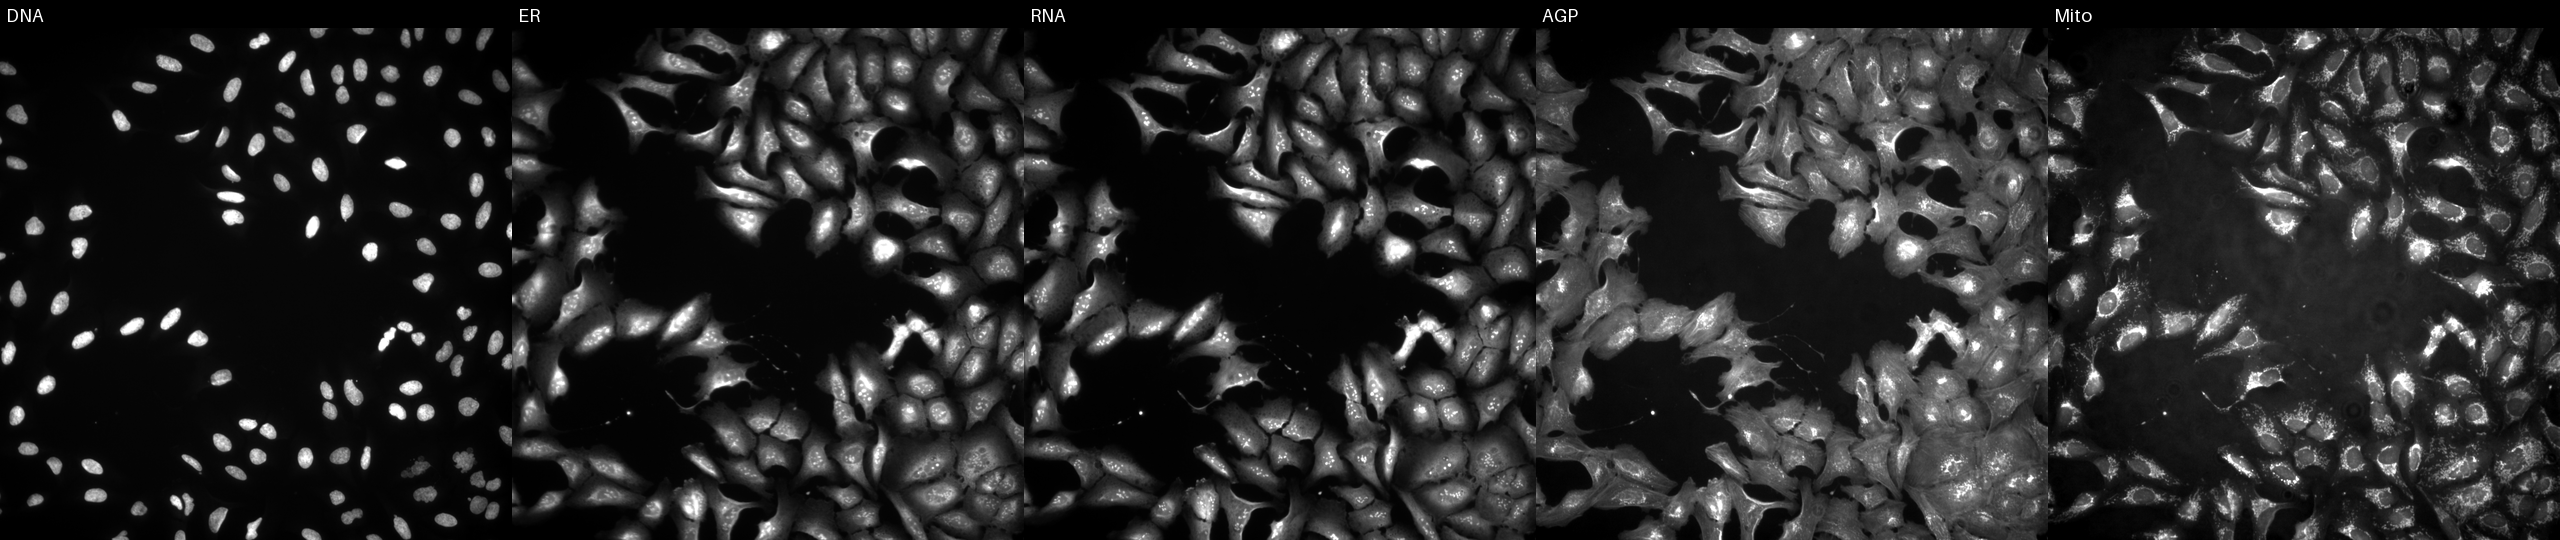
Channels (left→right): Hoechst 33342, concanavalin A, SYTO 14, phalloidin and WGA, MitoTracker. U2OS osteosarcoma cells transduced with an ORF construct for CD79A. Cell Painting assay, JUMP-CP dataset.